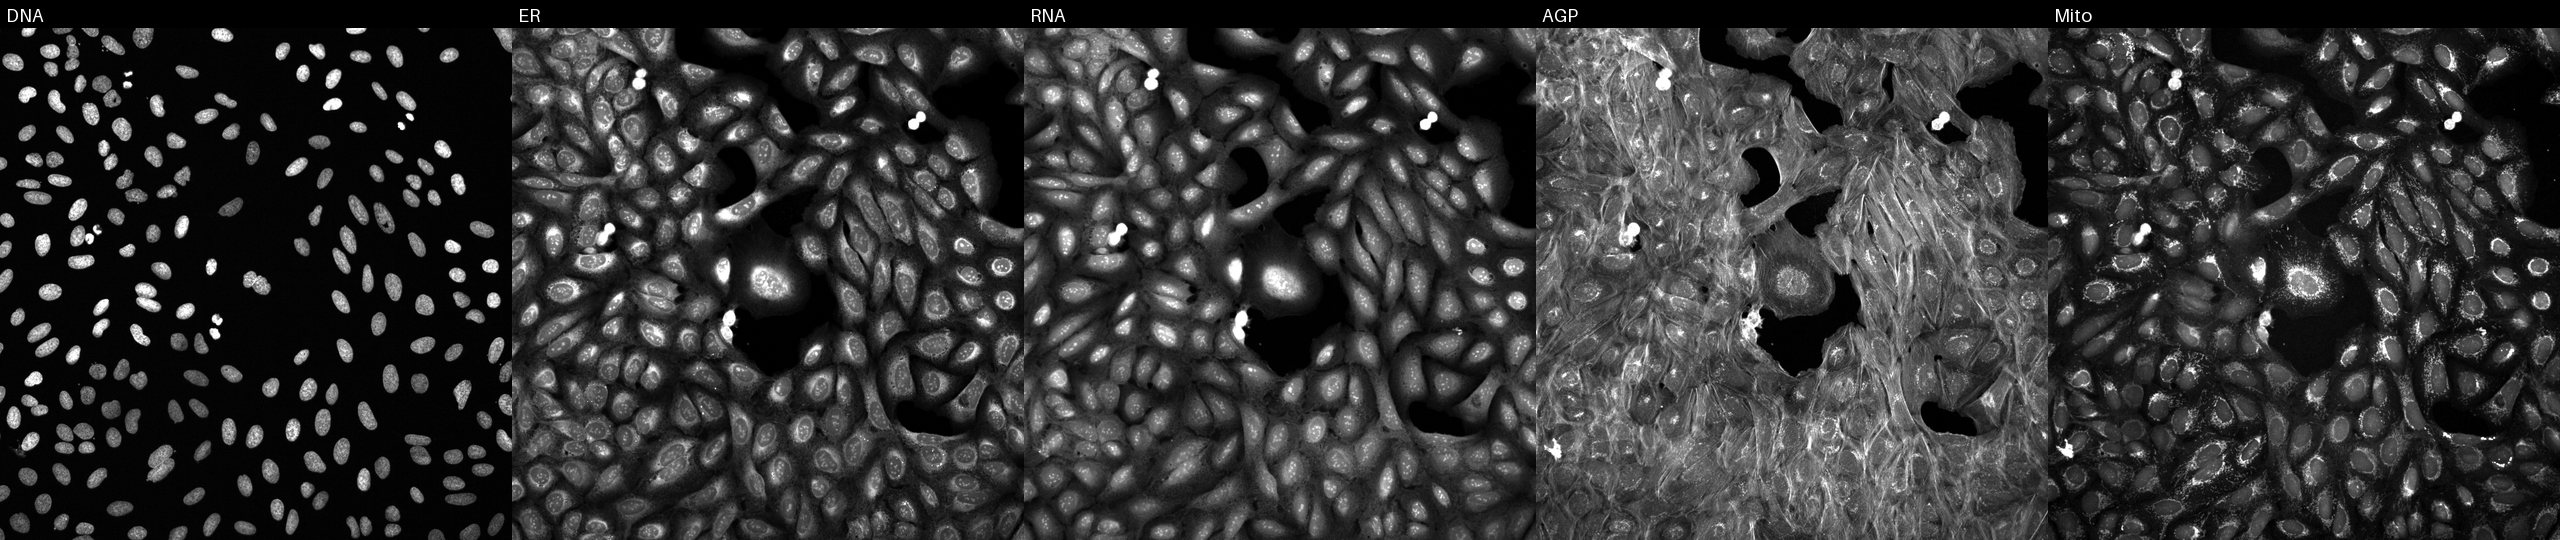
Five-channel Cell Painting image of U2OS cells exposed to a small-molecule compound (InChIKey BOFQWVMAQOTZIW-UHFFFAOYSA-N). Channels (left→right): DNA, ER, RNA, AGP, and Mito.